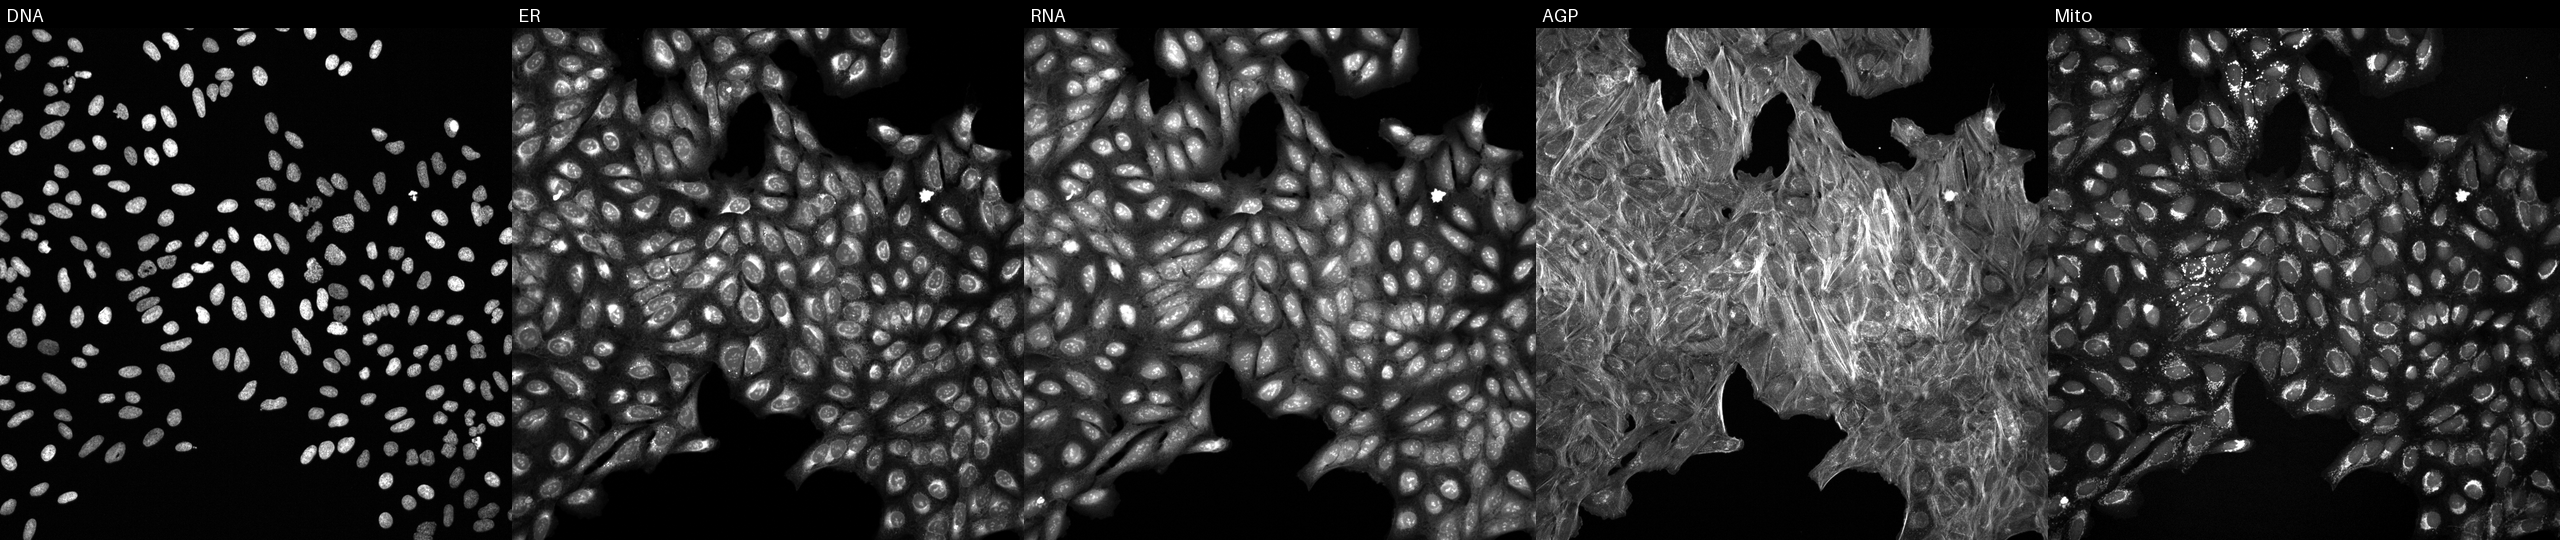
JUMP Cell Painting — COMPOUND plate. U2OS cells treated with a small-molecule compound (InChIKey ZNIZEJLUBNKTAC-UHFFFAOYSA-N). The five panels, left to right, show Hoechst 33342, concanavalin A, SYTO 14, phalloidin and WGA, MitoTracker.